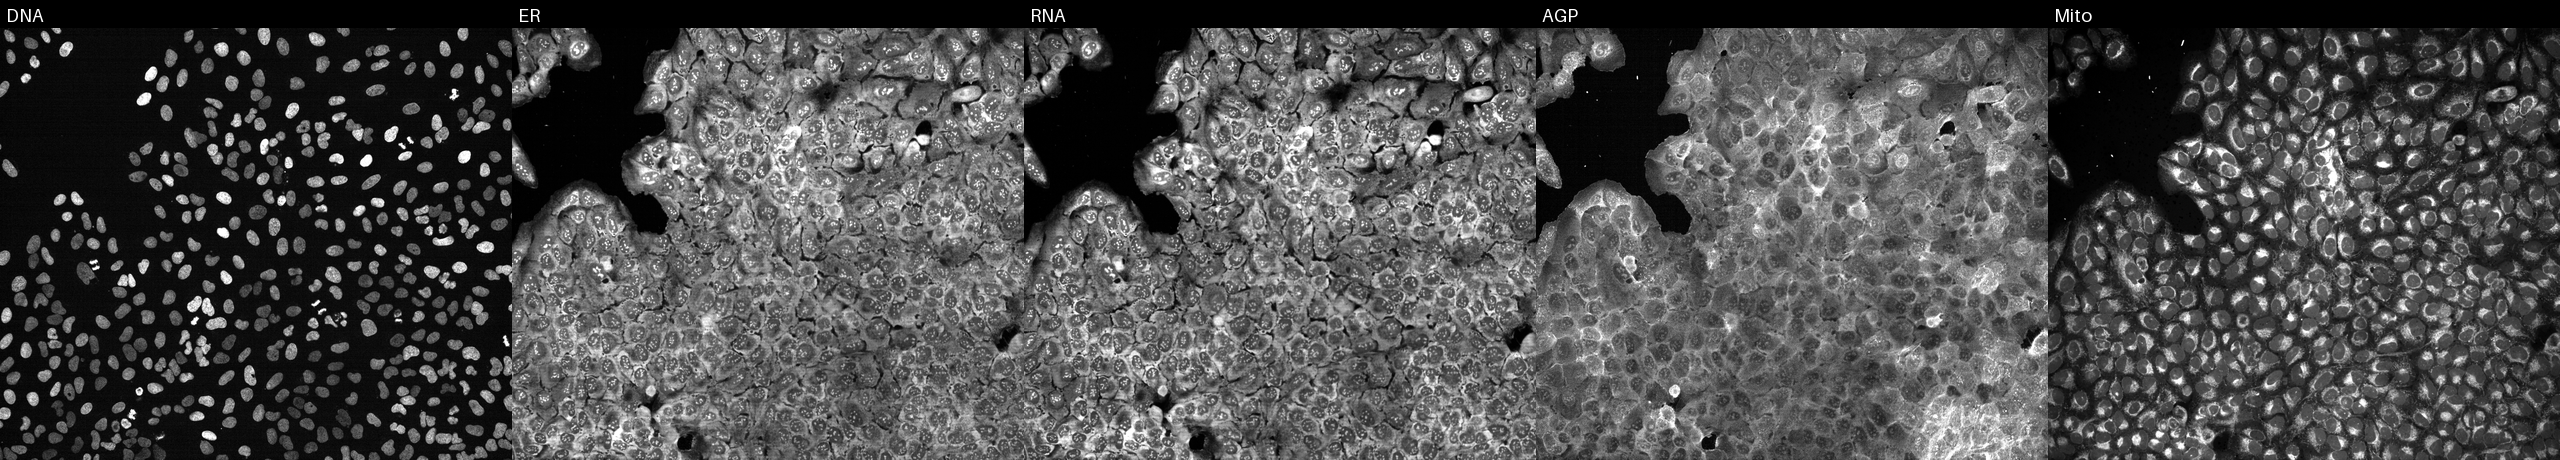
U2OS cells, Cell Painting assay, CRISPR-edited to disrupt CES1. The five panels, left to right, show Hoechst 33342, concanavalin A, SYTO 14, phalloidin and WGA, MitoTracker. Each panel is percentile-stretched 16-bit fluorescence.